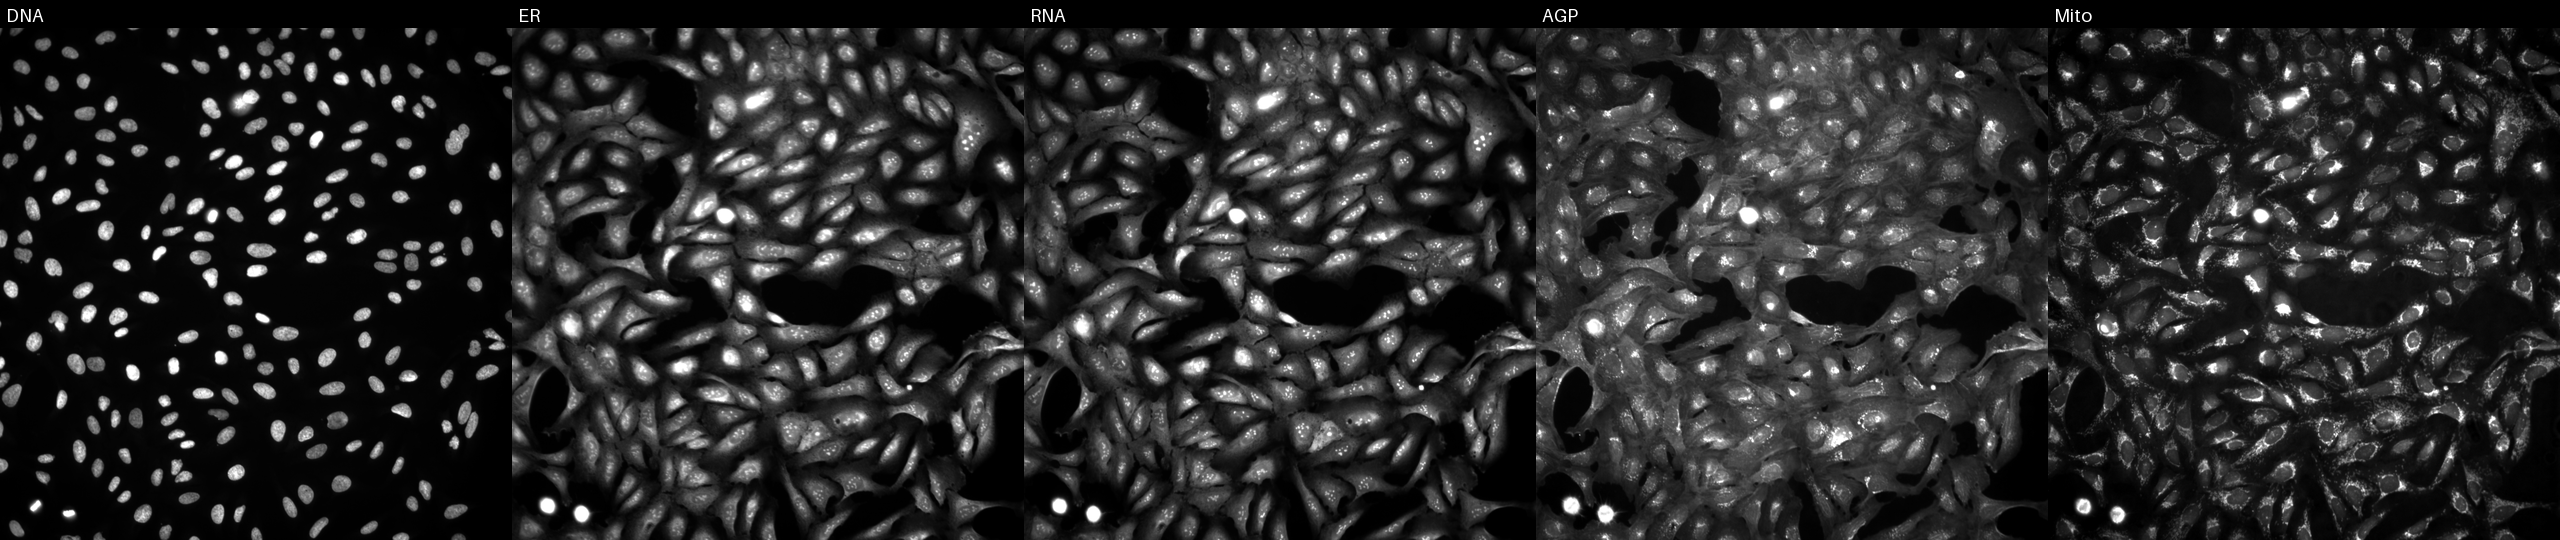
JUMP Cell Painting — ORF plate. U2OS cells untreated (empty-well control) (JUMP id JCP2022_999999). Panels show, left to right, DNA (nuclei); ER (endoplasmic reticulum); RNA (nucleoli and cytoplasmic RNA); AGP (actin cytoskeleton, Golgi, and plasma membrane); Mito (mitochondria).